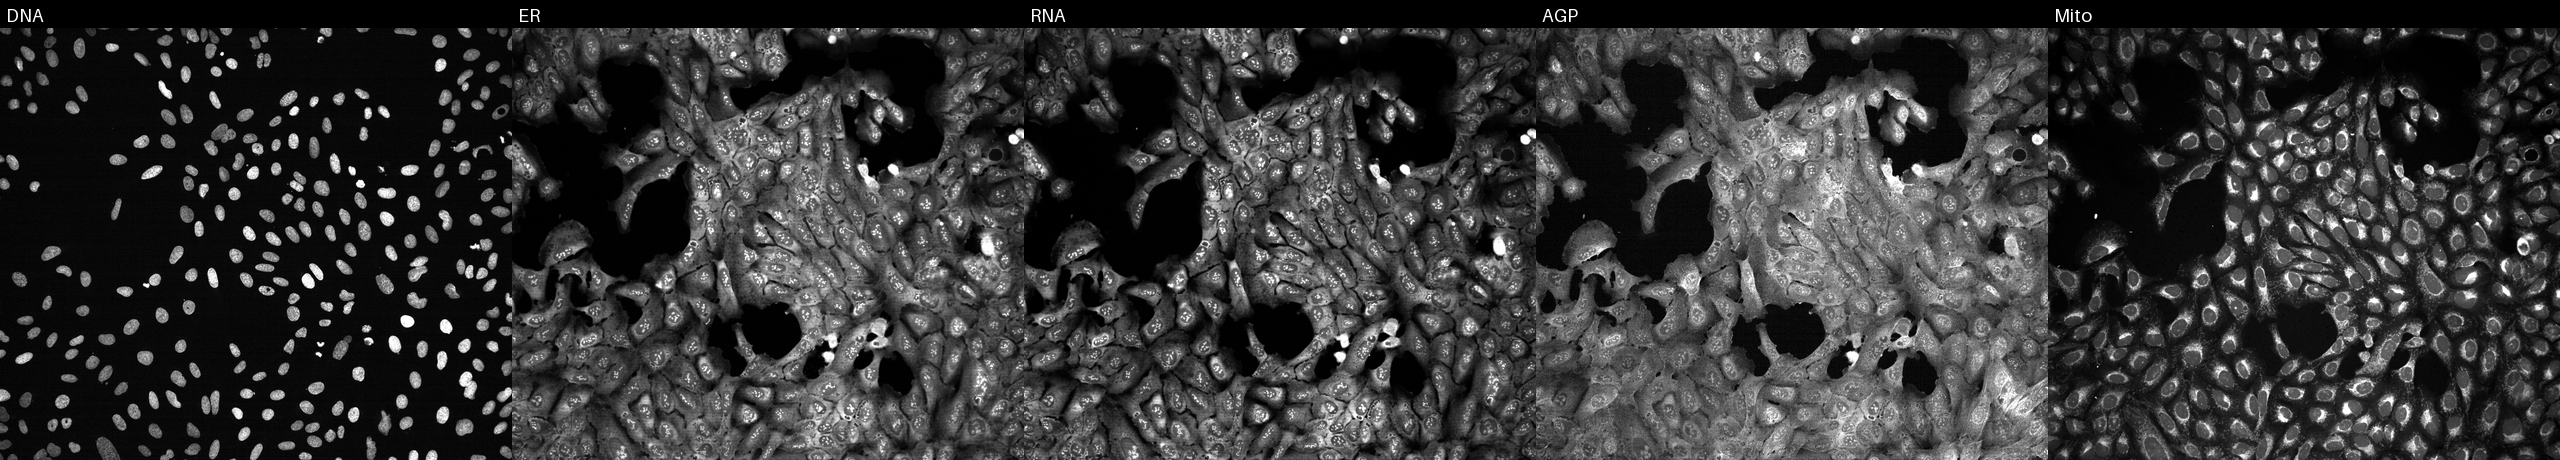
Five-channel Cell Painting image of U2OS cells with MGST2 knocked out by CRISPR (JUMP id JCP2022_804170). The five panels, left to right, show Hoechst 33342, concanavalin A, SYTO 14, phalloidin and WGA, MitoTracker.